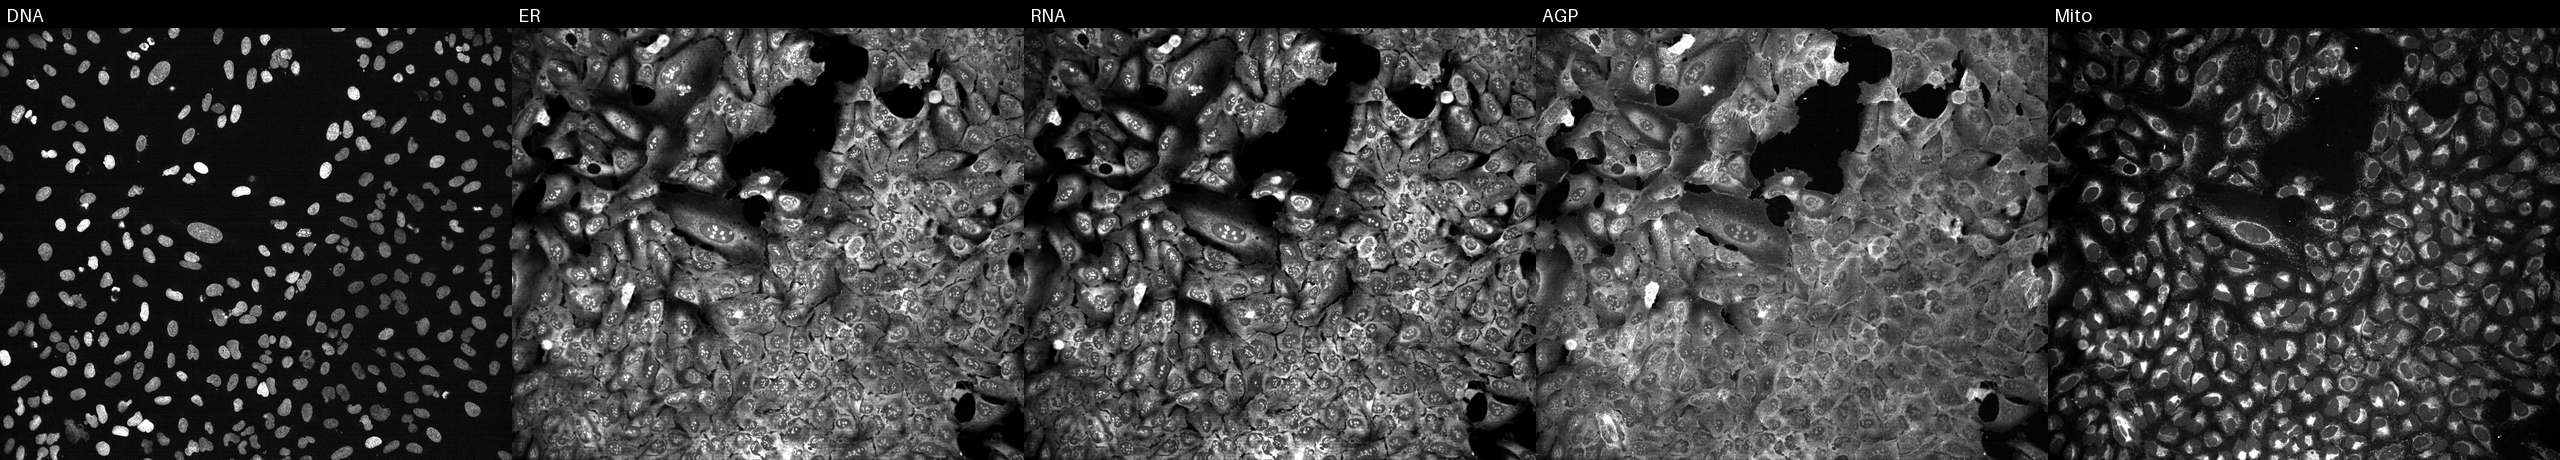
U2OS cells, Cell Painting assay, following CRISPR knockout of GNPNAT1. Channels (left→right): Hoechst 33342, concanavalin A, SYTO 14, phalloidin and WGA, MitoTracker. Each panel is percentile-stretched 16-bit fluorescence.